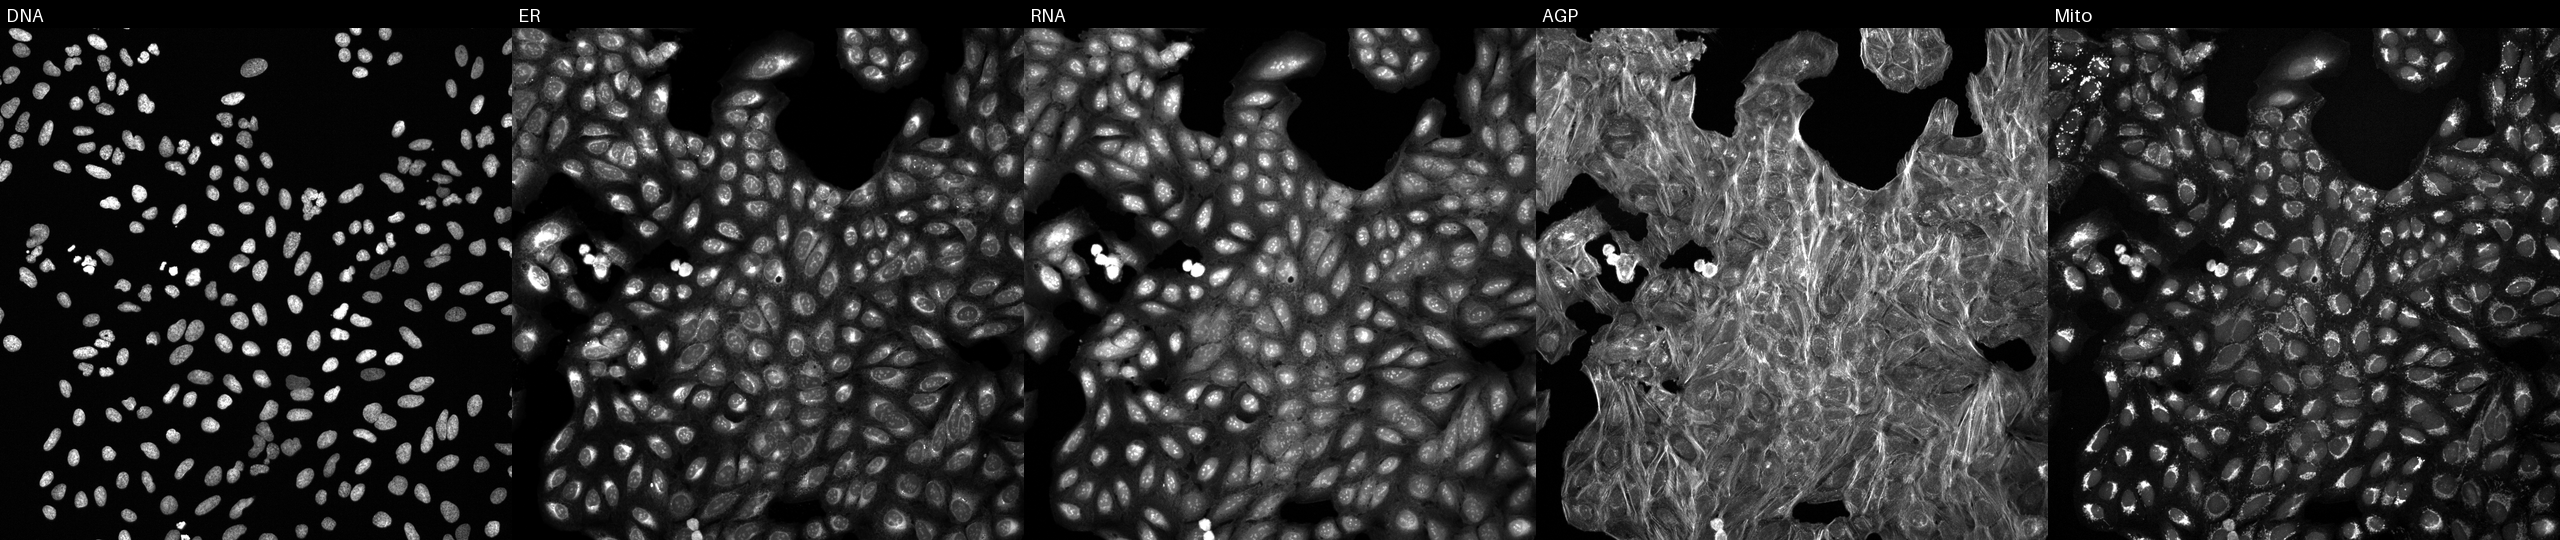
U2OS cells, Cell Painting assay, perturbed with a small-molecule compound (InChIKey XUOLZRCYDNUPDM-UHFFFAOYSA-N) (JUMP id JCP2022_106132). From left to right: DNA, ER, RNA, AGP, and Mito. Each panel is percentile-stretched 16-bit fluorescence. Source 6, plate 110000293082, well D07.